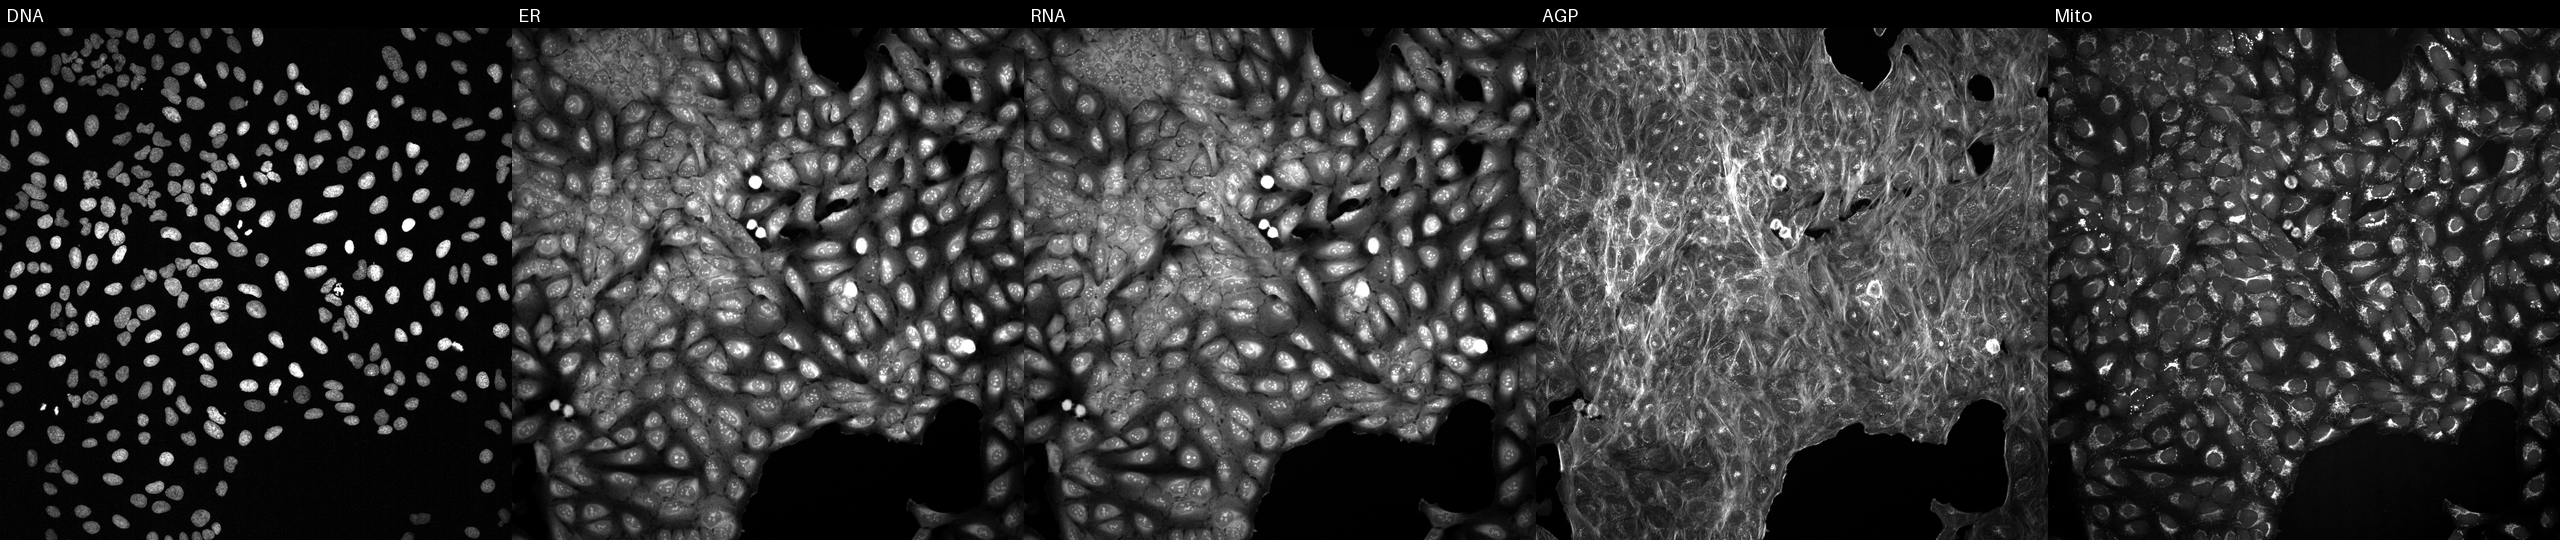
High-content fluorescence microscopy (Cell Painting). Cell line: U2OS. Perturbation: treated with a small-molecule compound (InChIKey VNMDASQUVHLDRG-UHFFFAOYSA-N). Panels show, left to right, DNA (nuclei); ER (endoplasmic reticulum); RNA (nucleoli and cytoplasmic RNA); AGP (actin cytoskeleton, Golgi, and plasma membrane); Mito (mitochondria).